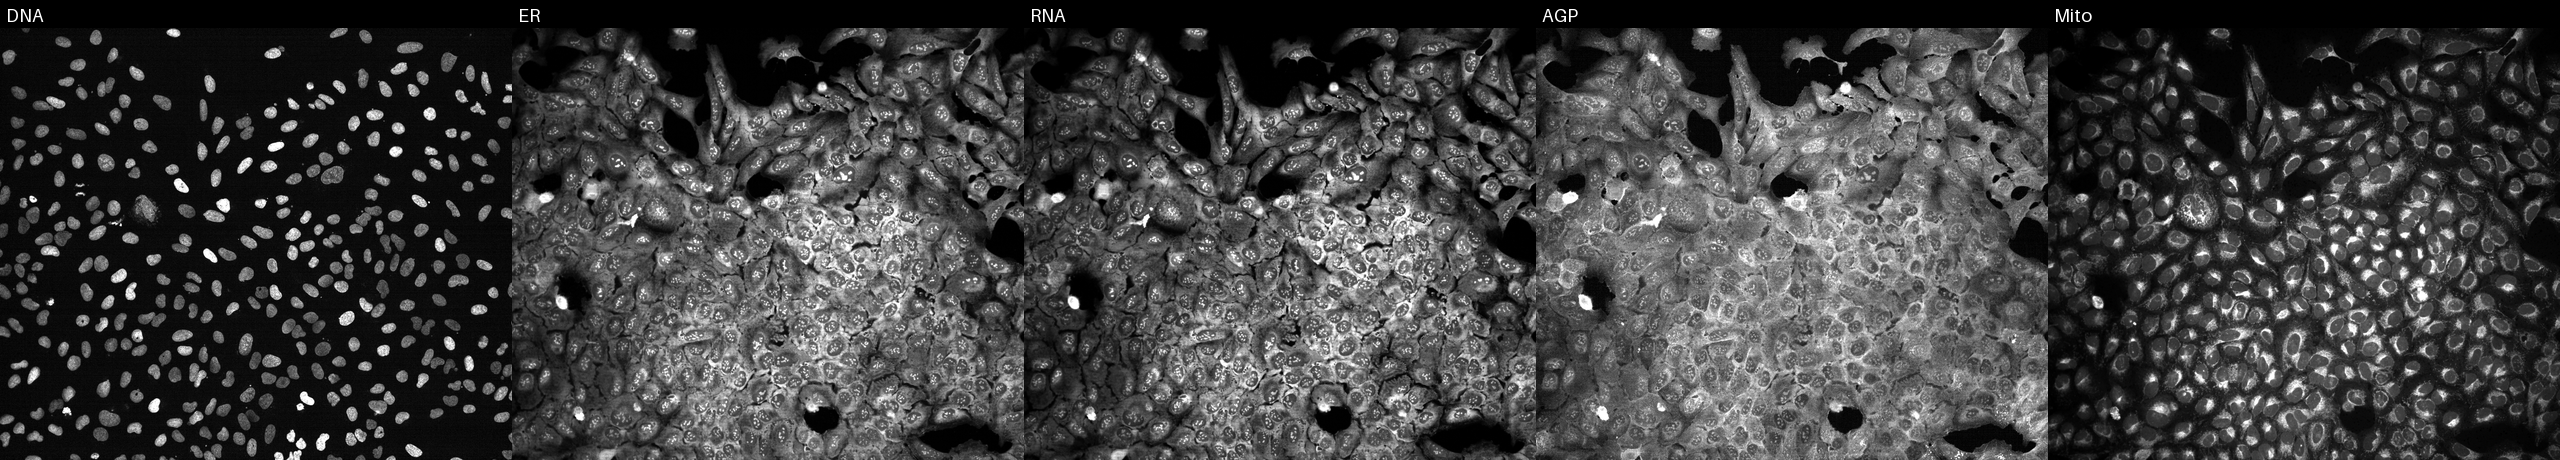
U2OS cells, Cell Painting assay, with RNASE8 knocked out by CRISPR. Channels (left→right): DNA, ER, RNA, AGP, and Mito. Each panel is percentile-stretched 16-bit fluorescence.